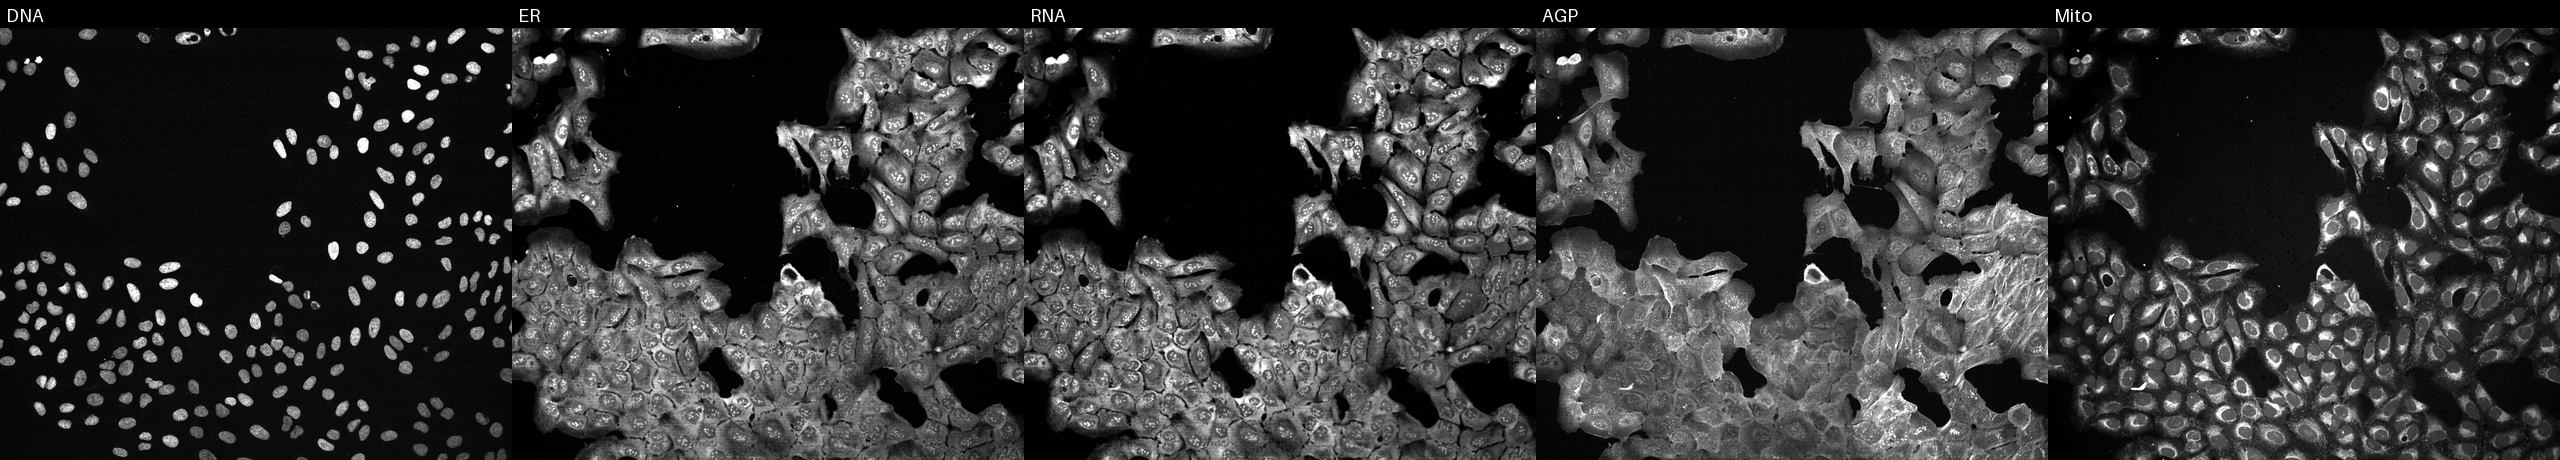
Channels (left→right): Hoechst 33342, concanavalin A, SYTO 14, phalloidin and WGA, MitoTracker. U2OS osteosarcoma cells CRISPR-edited to disrupt MYDGF. Cell Painting assay, JUMP-CP dataset. Source 13, plate CP-CC9-R2-01, well L15.